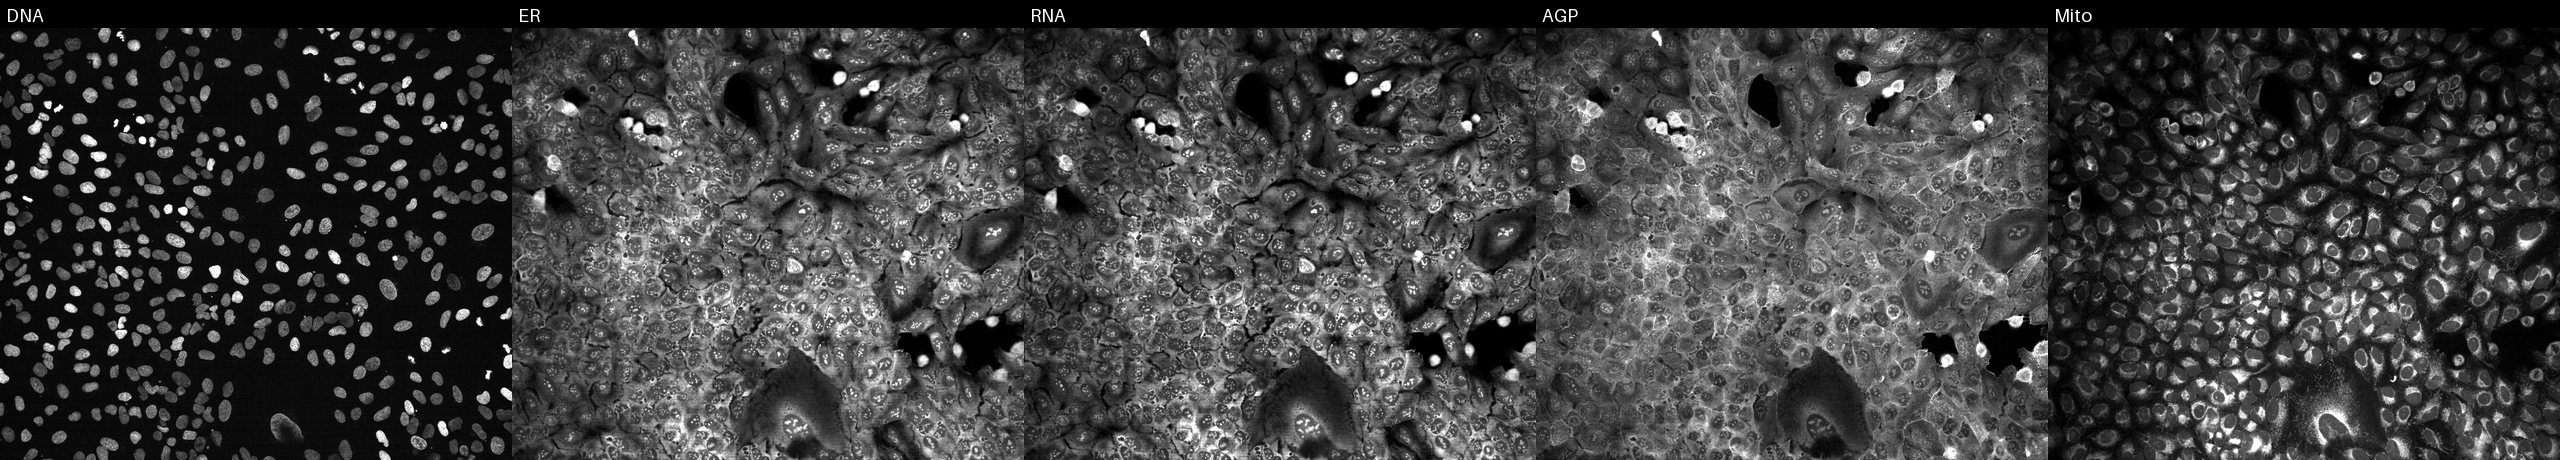
Channels (left→right): Hoechst 33342, concanavalin A, SYTO 14, phalloidin and WGA, MitoTracker. U2OS osteosarcoma cells CRISPR-edited to disrupt KIF5A (JUMP id JCP2022_803685). Cell Painting assay, JUMP-CP dataset.